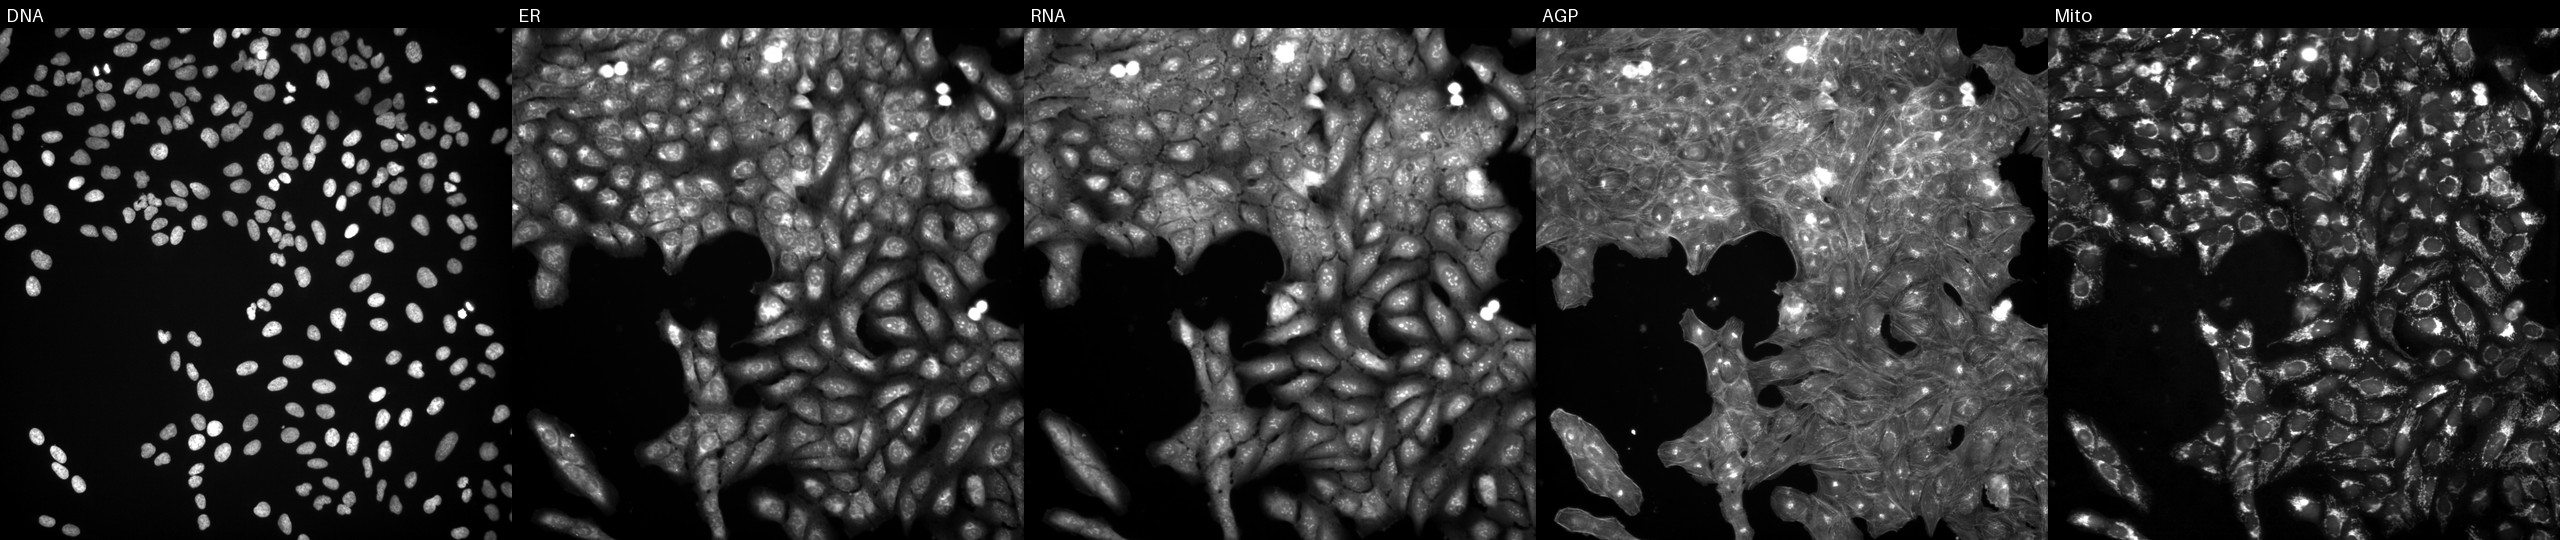
JUMP Cell Painting — TARGET2 plate. U2OS cells exposed to DMSO alone as a negative control (JUMP id JCP2022_033924). The five panels, left to right, show Hoechst 33342, concanavalin A, SYTO 14, phalloidin and WGA, MitoTracker.